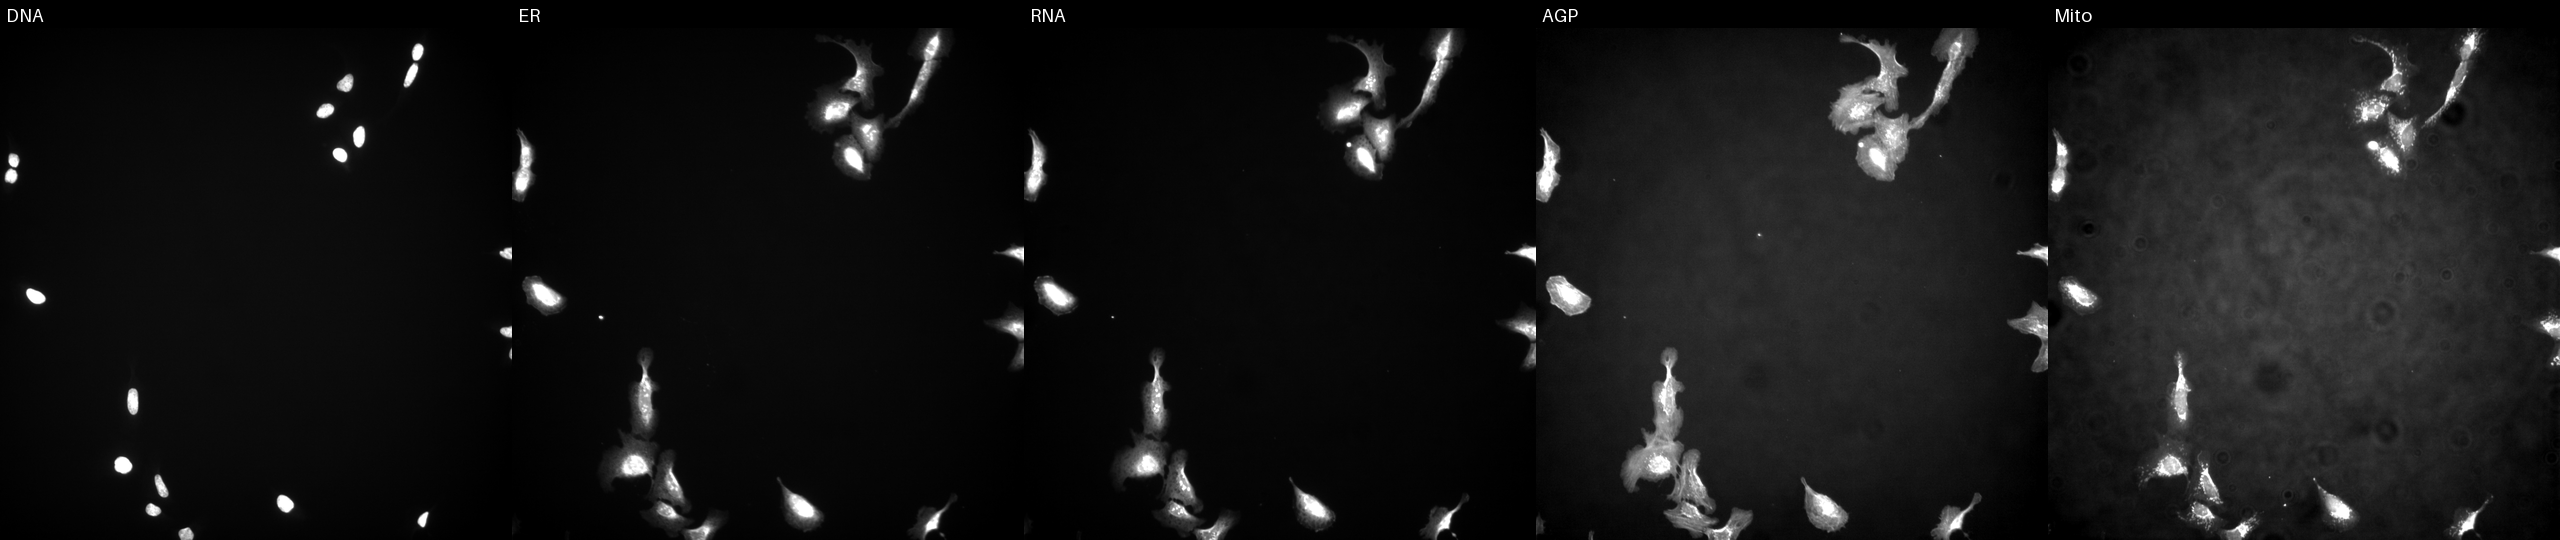
Five-channel Cell Painting image of U2OS cells overexpressing SPANXC via ORF transduction (JUMP id JCP2022_909121). Channels (left→right): DNA, ER, RNA, AGP, and Mito.